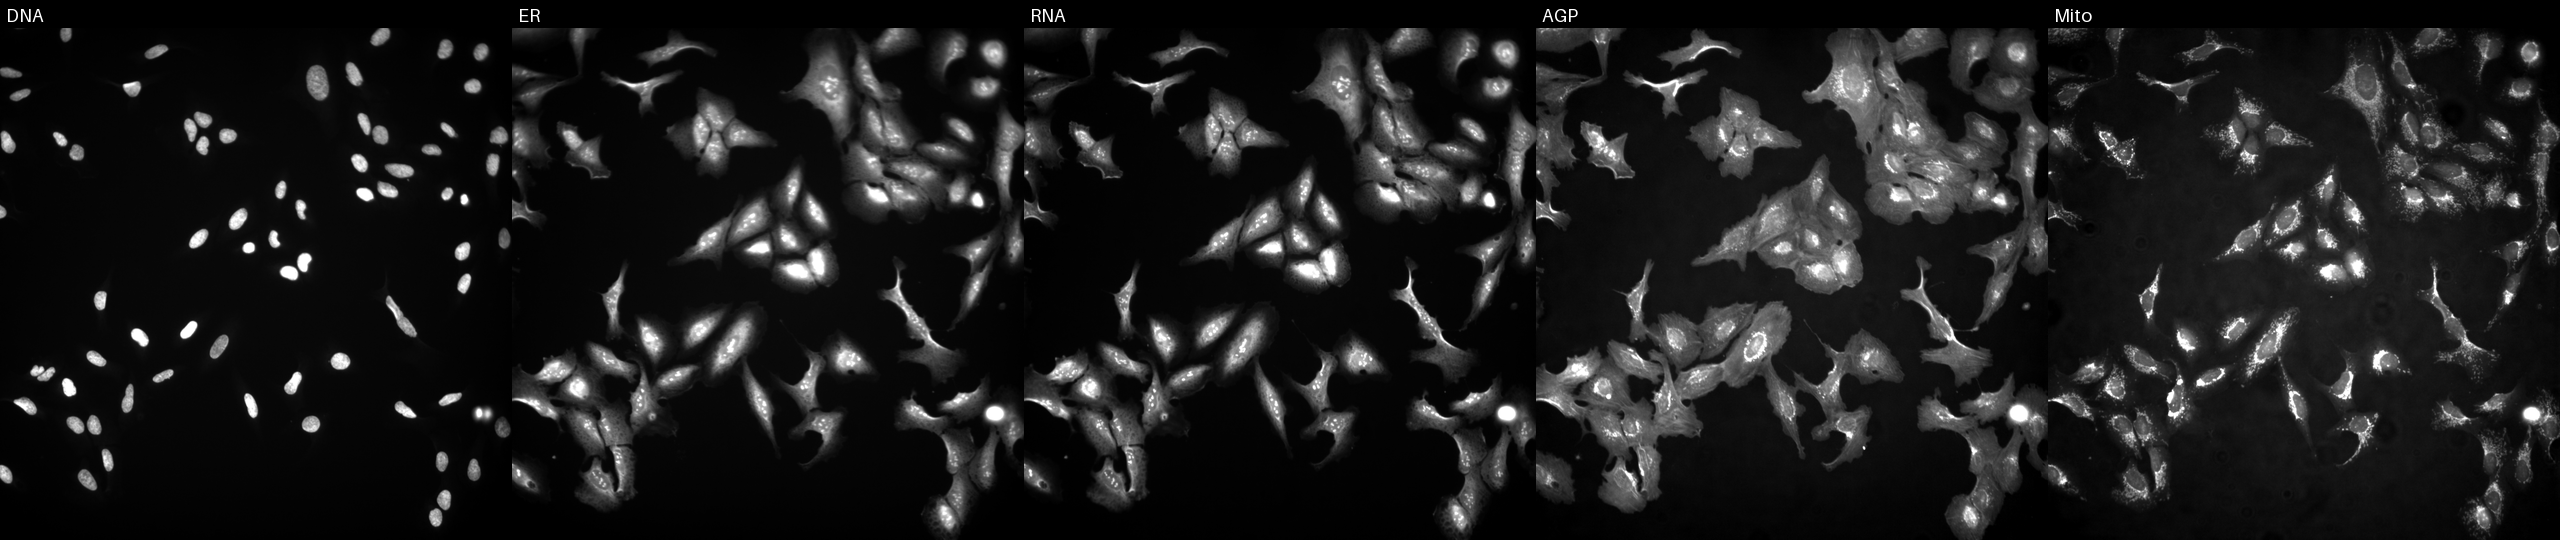
This image strip shows the five Cell Painting channels for a single field of U2OS cells transduced with an ORF construct for ETV5. From left to right: Hoechst 33342, concanavalin A, SYTO 14, phalloidin and WGA, MitoTracker.